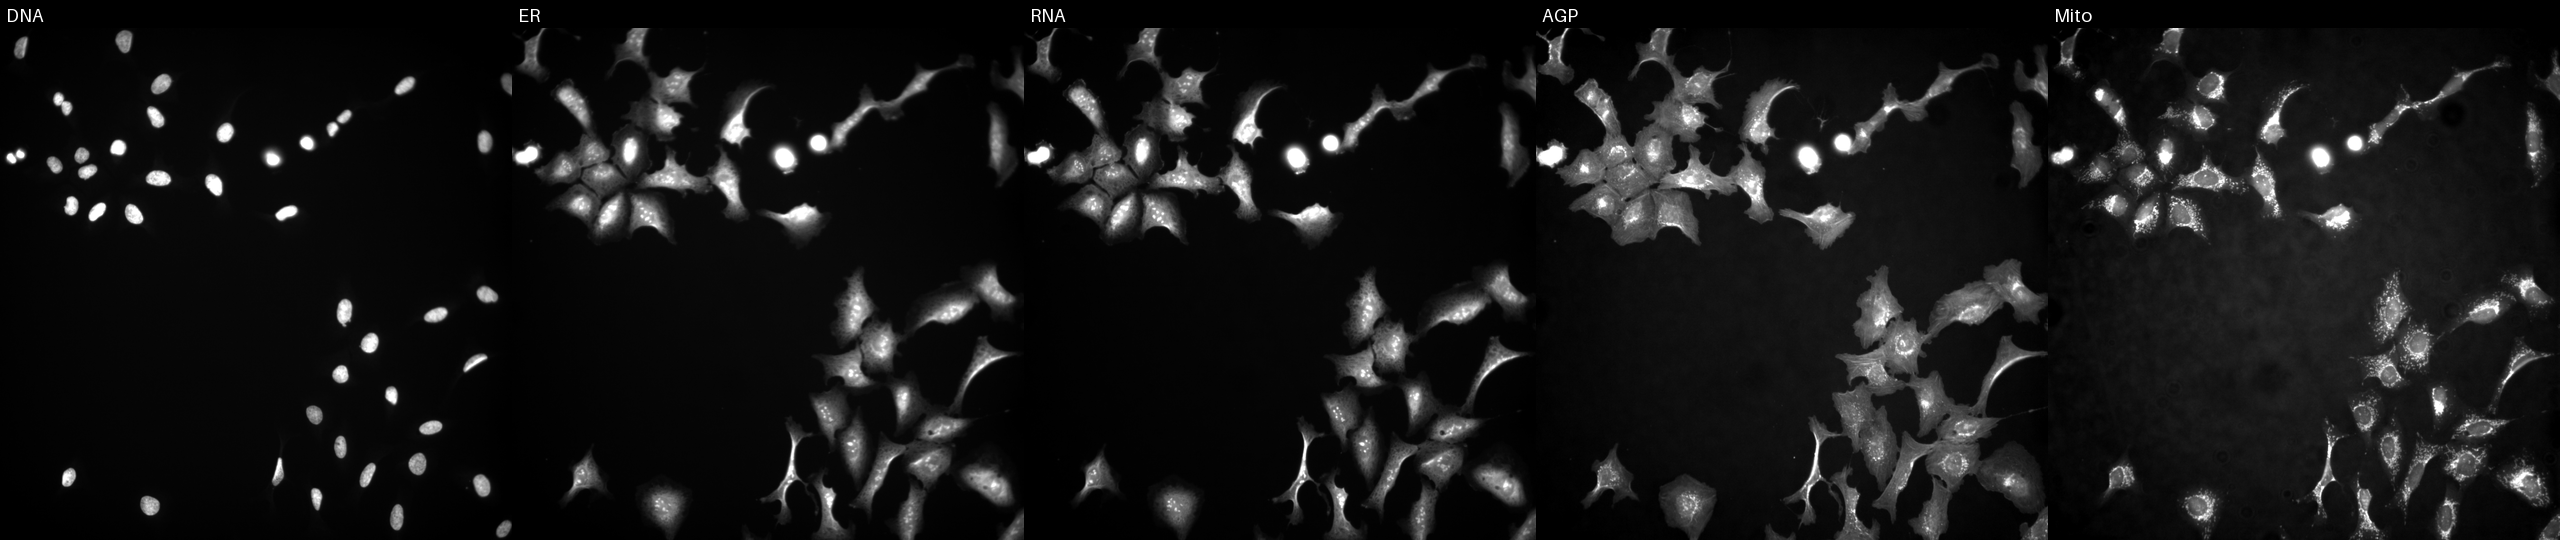
U2OS cells, Cell Painting assay, overexpressing ZFP3 via ORF transduction (JUMP id JCP2022_904488). The five panels, left to right, show DNA (nuclei); ER (endoplasmic reticulum); RNA (nucleoli and cytoplasmic RNA); AGP (actin cytoskeleton, Golgi, and plasma membrane); Mito (mitochondria). Each panel is percentile-stretched 16-bit fluorescence.